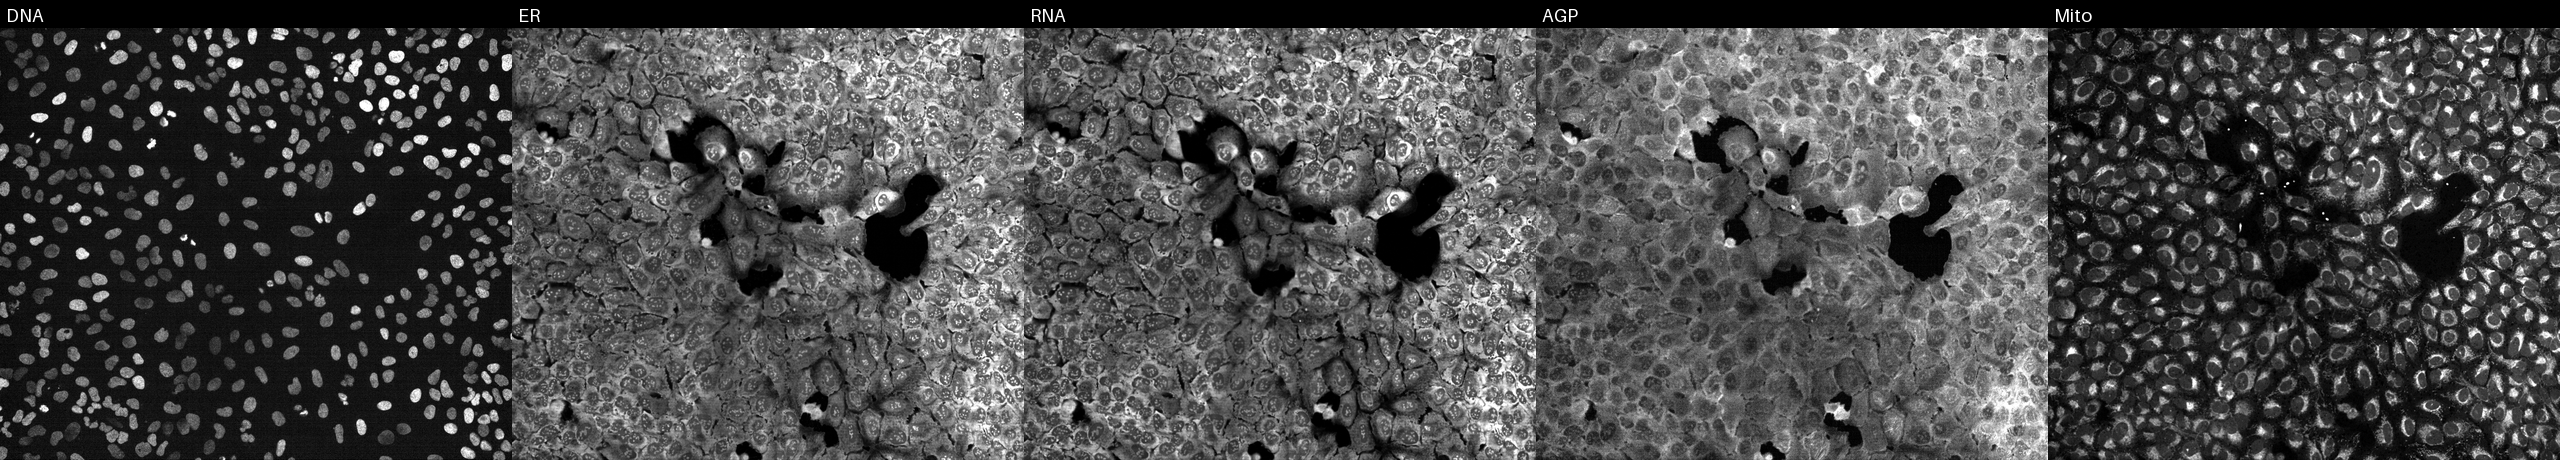
JUMP Cell Painting — CRISPR plate. U2OS cells CRISPR-edited to disrupt CD14. From left to right: DNA, ER, RNA, AGP, and Mito.